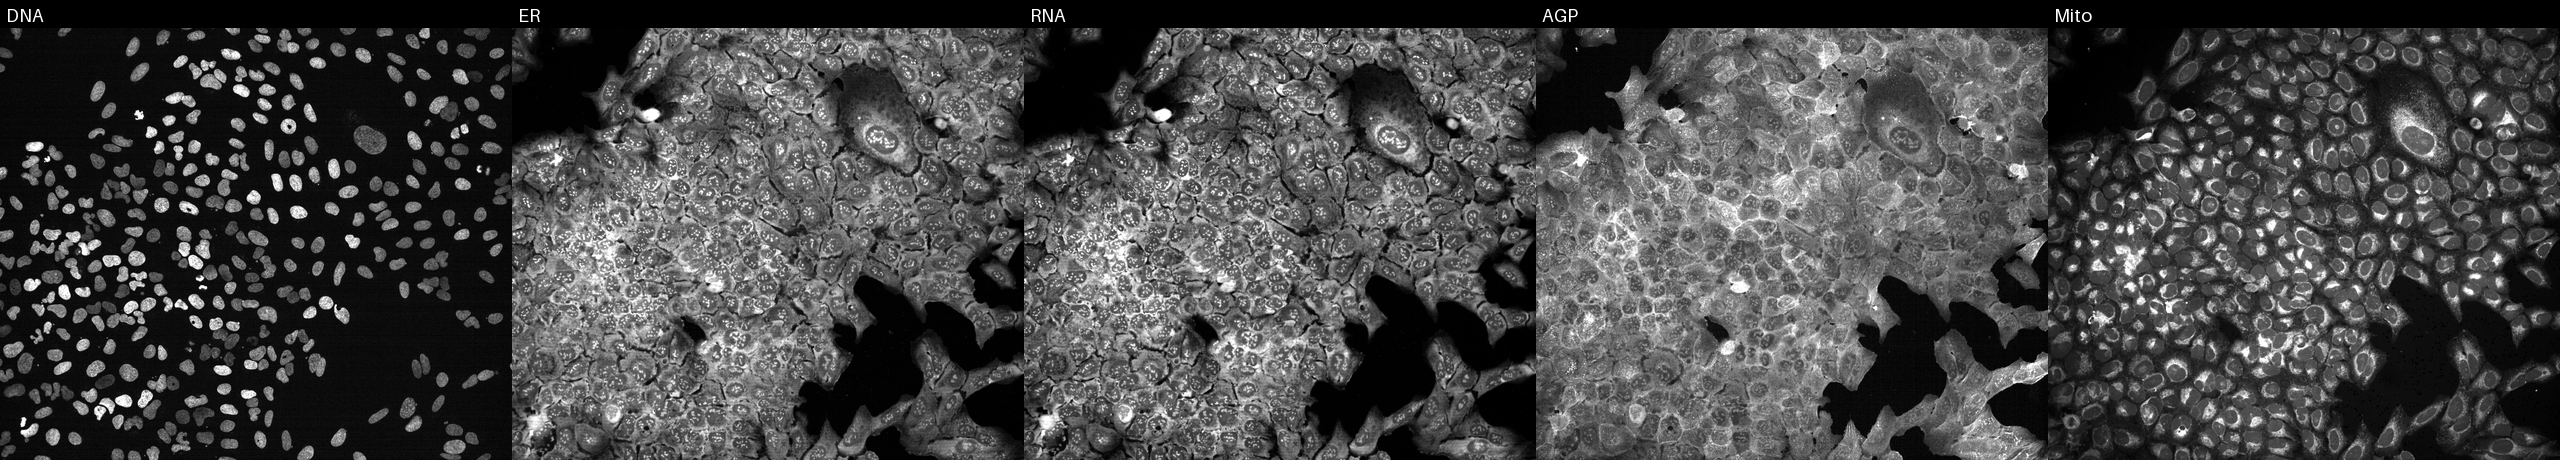
This image strip shows the five Cell Painting channels for a single field of U2OS cells following CRISPR knockout of POLR3A (JUMP id JCP2022_805354). Panels show, left to right, DNA, ER, RNA, AGP, and Mito.